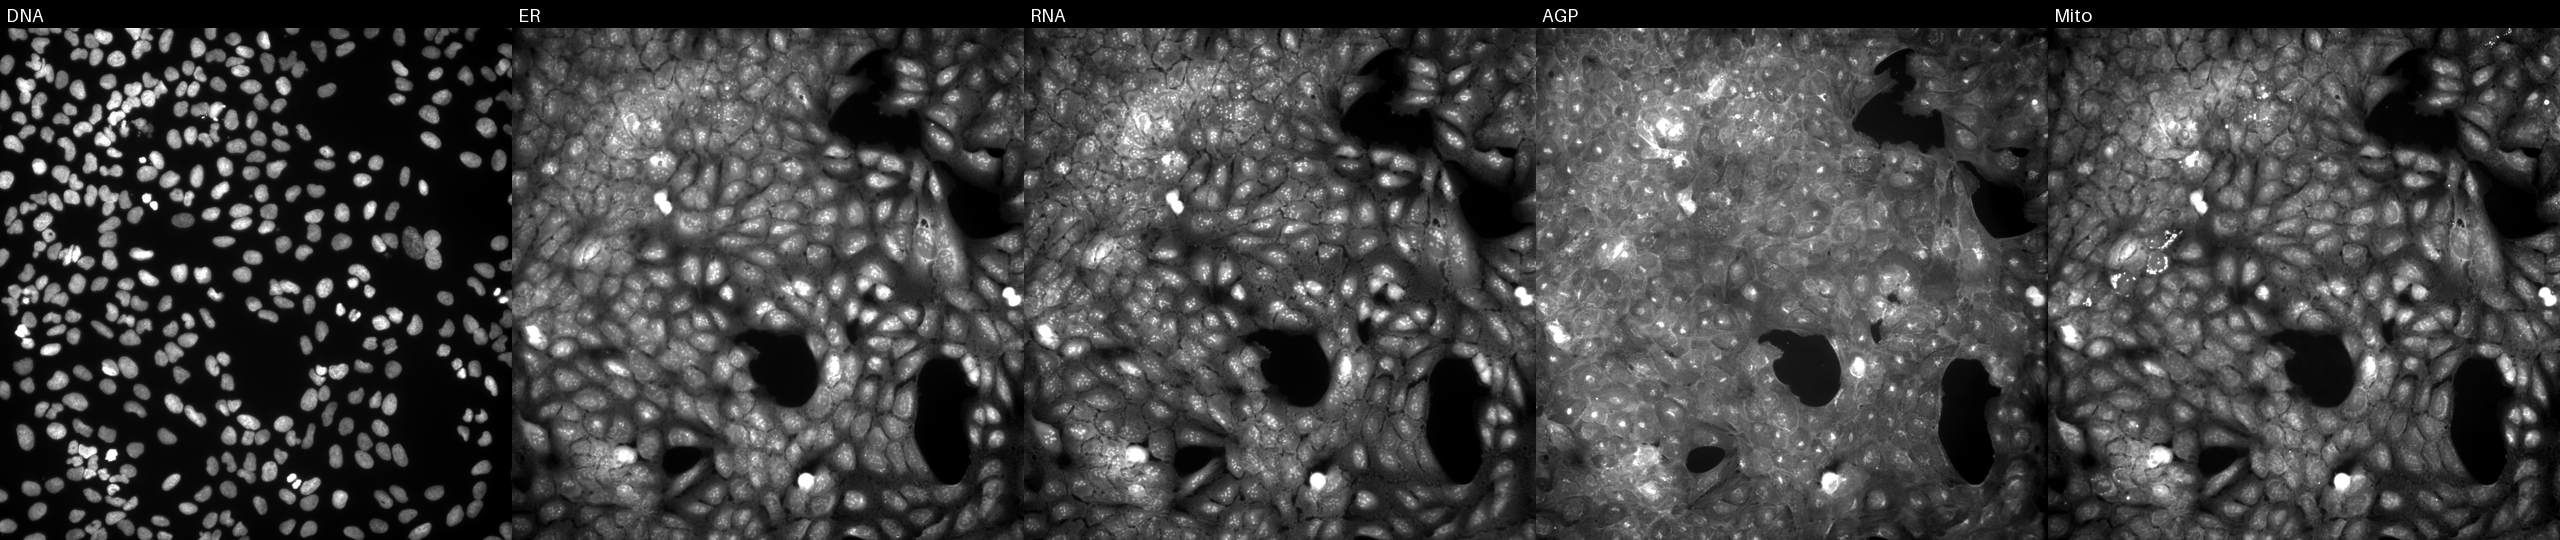
The five panels, left to right, show DNA, ER, RNA, AGP, and Mito. U2OS osteosarcoma cells perturbed with a small-molecule compound (InChIKey SBCPQFXBUXBFBA-UHFFFAOYSA-N). Cell Painting assay, JUMP-CP dataset.